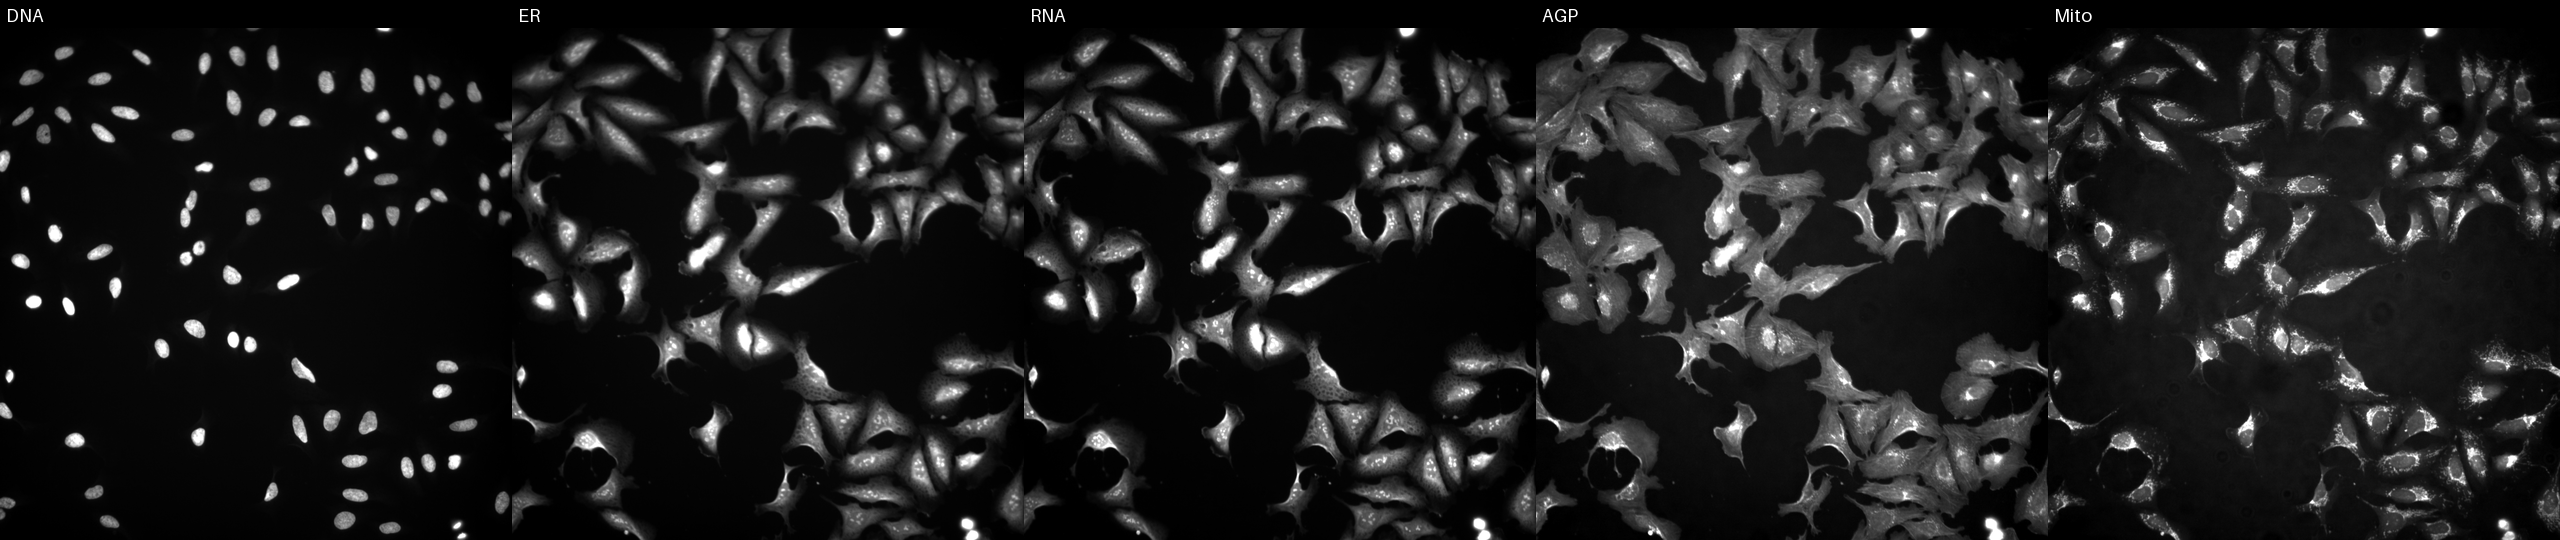
JUMP Cell Painting — ORF plate. U2OS cells overexpressing POU5F2 via ORF transduction (JUMP id JCP2022_912288). Channels (left→right): Hoechst 33342, concanavalin A, SYTO 14, phalloidin and WGA, MitoTracker. Source 4, plate BR00117035, well C14.